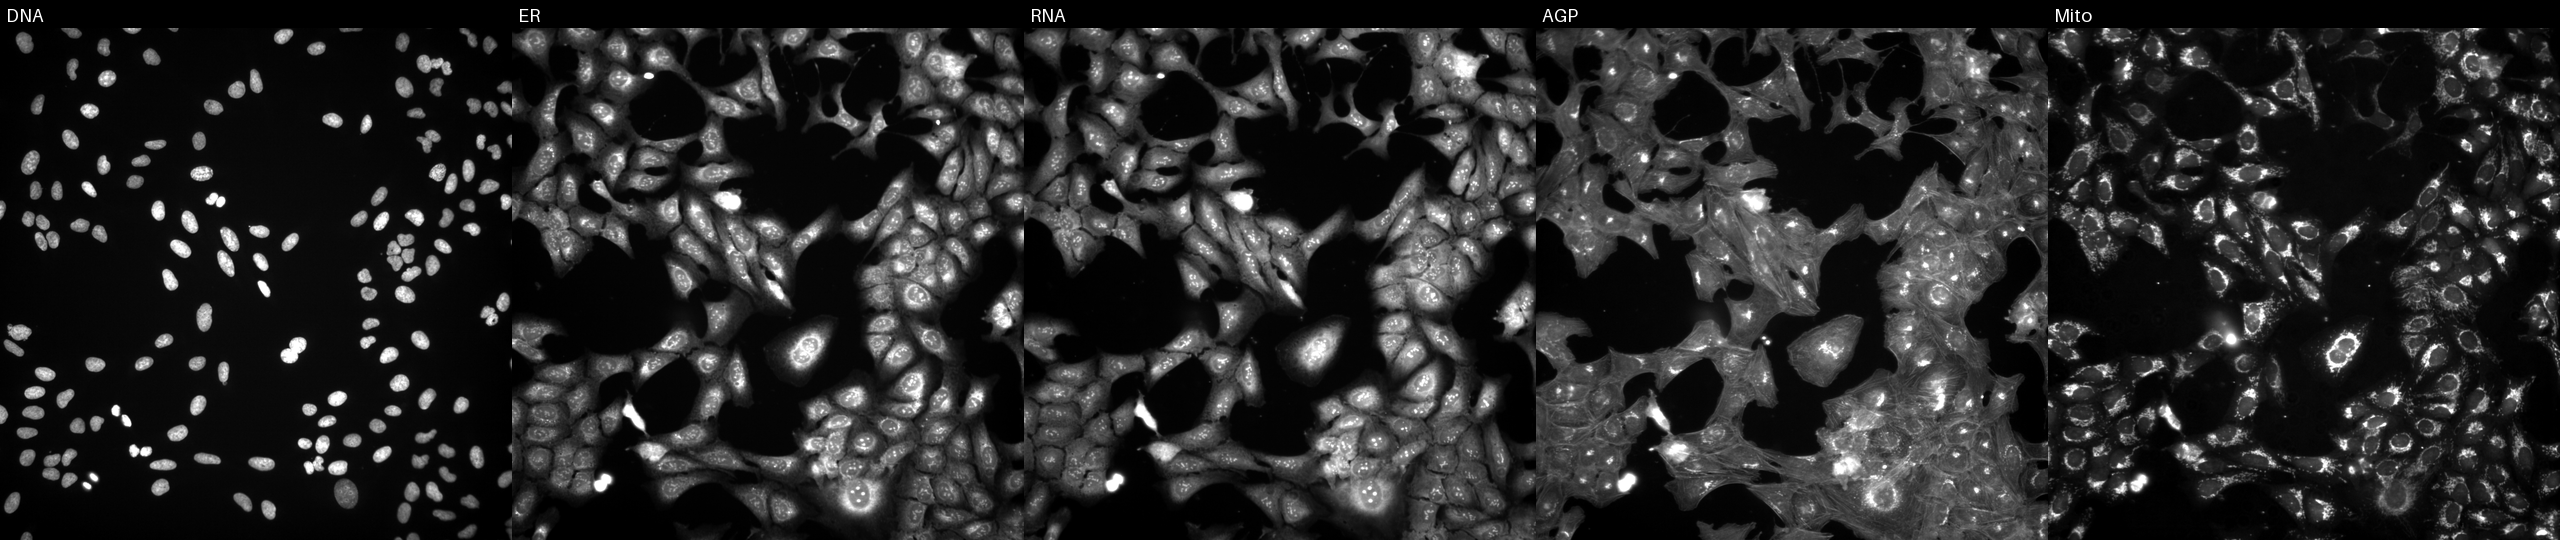
High-content fluorescence microscopy (Cell Painting). Cell line: U2OS. Perturbation: treated with DMSO vehicle only (negative control) (JUMP id JCP2022_033924). The five panels, left to right, show Hoechst 33342, concanavalin A, SYTO 14, phalloidin and WGA, MitoTracker. Source 3, plate JCPQC052, well H06.